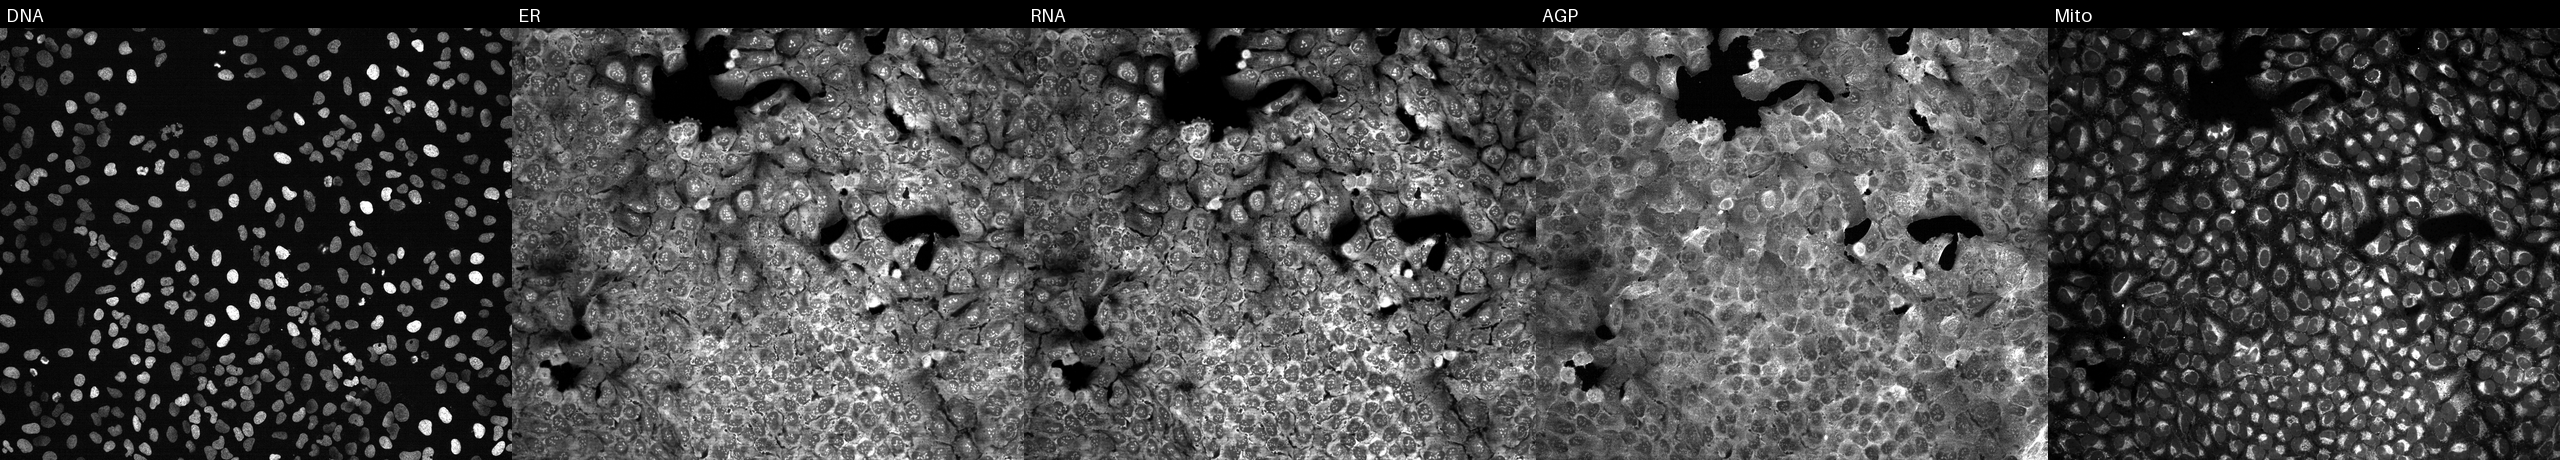
High-content fluorescence microscopy (Cell Painting). Cell line: U2OS. Perturbation: following CRISPR knockout of SLC23A1. Channels (left→right): DNA (nuclei); ER (endoplasmic reticulum); RNA (nucleoli and cytoplasmic RNA); AGP (actin cytoskeleton, Golgi, and plasma membrane); Mito (mitochondria). Source 13, plate CP-CC9-R3-01, well D11.